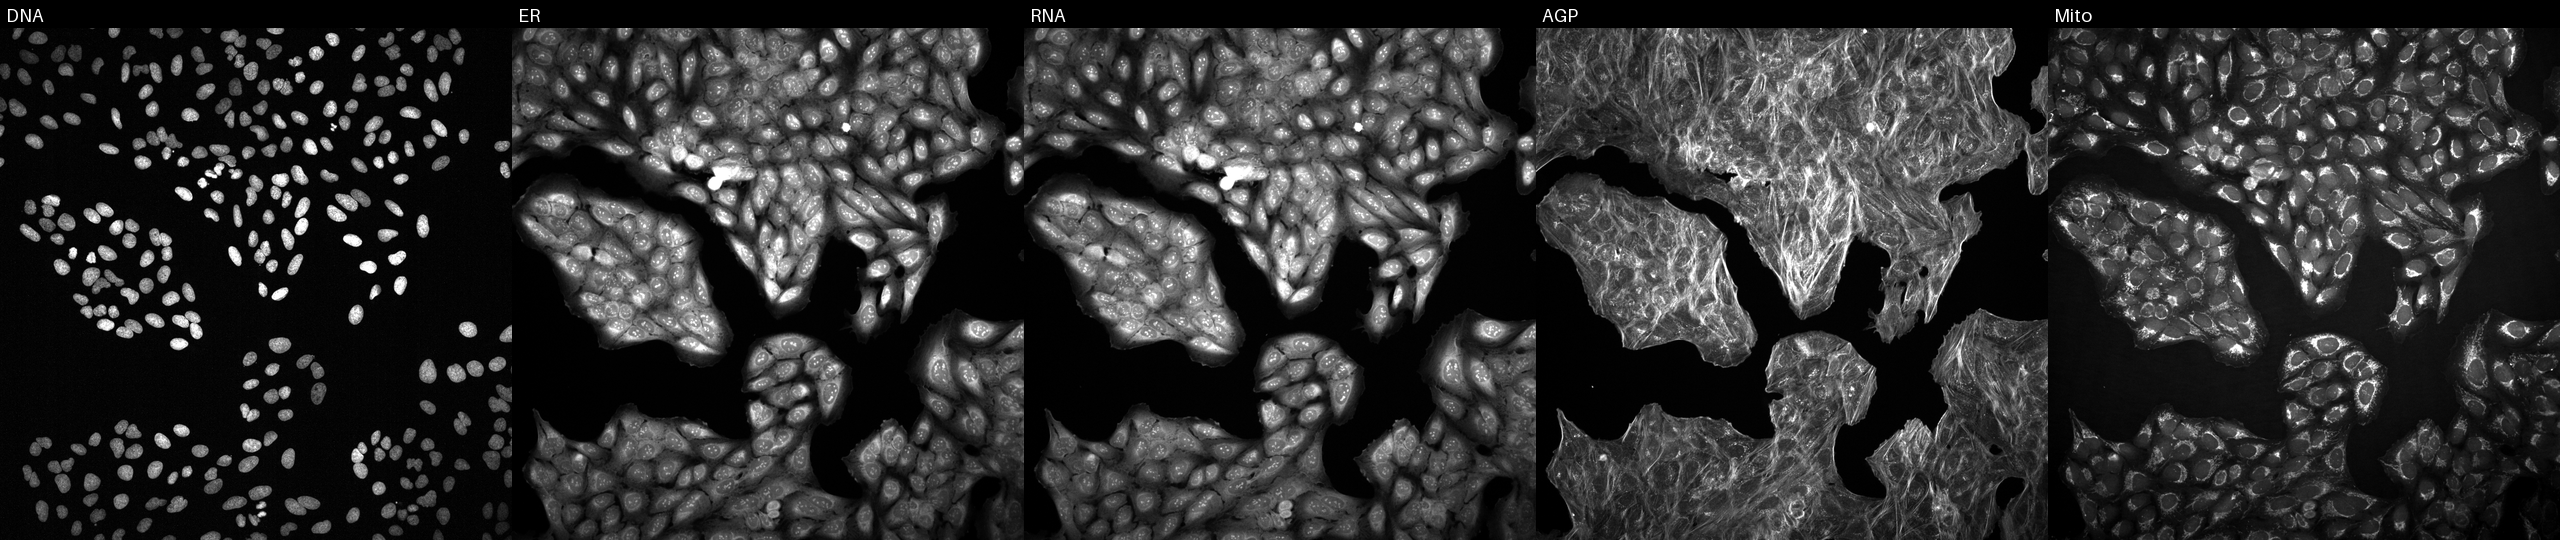
Five-channel Cell Painting image of U2OS cells perturbed with a small-molecule compound (InChIKey QOWBXWFYRXSBAS-UHFFFAOYSA-N) [SMILES: COc1ccc(CN)c(OC)c1] (JUMP id JCP2022_074917). Panels show, left to right, DNA (nuclei); ER (endoplasmic reticulum); RNA (nucleoli and cytoplasmic RNA); AGP (actin cytoskeleton, Golgi, and plasma membrane); Mito (mitochondria).